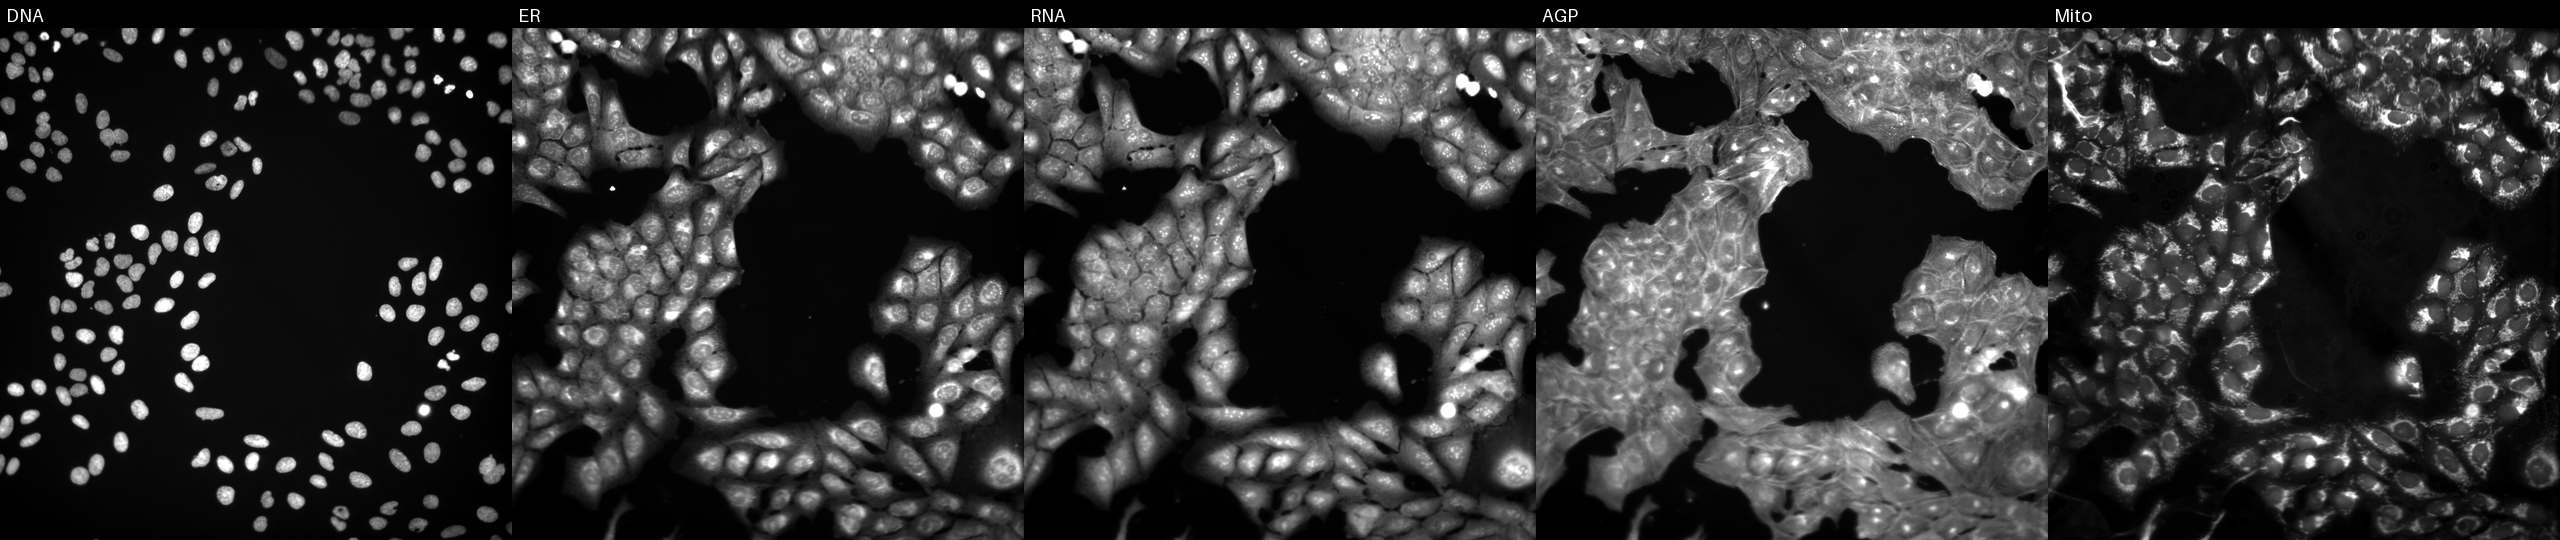
Five-channel Cell Painting image of U2OS cells treated with a small-molecule compound [SMILES: NNC(=O)CSc1nc2scc(-c3ccccc3)c2c(=O)n1-c1ccccc1]. Channels (left→right): Hoechst 33342, concanavalin A, SYTO 14, phalloidin and WGA, MitoTracker. Source 3, plate JCPQC053, well A17.